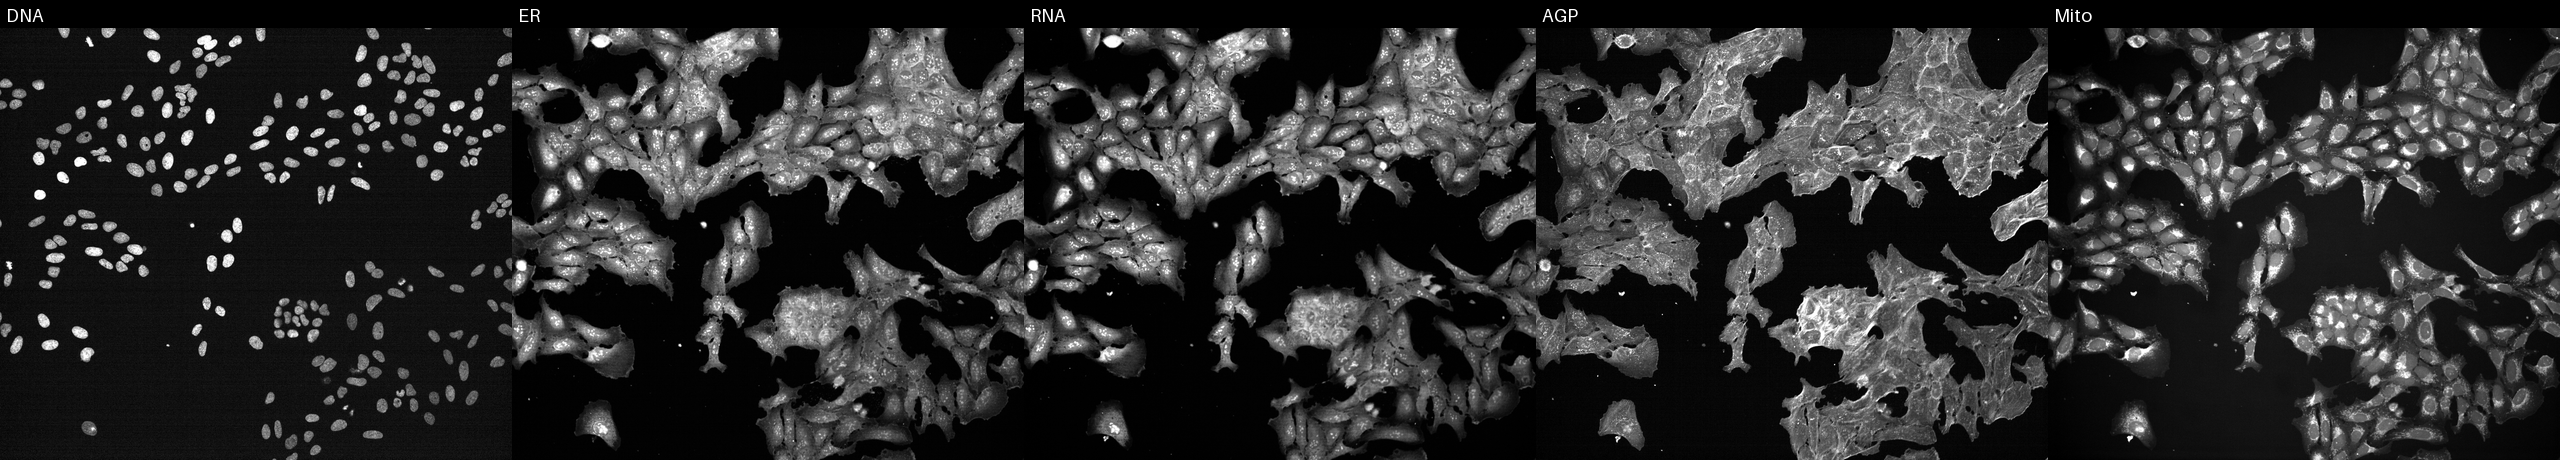
This image strip shows the five Cell Painting channels for a single field of U2OS cells treated with a small-molecule compound. Panels show, left to right, DNA (nuclei); ER (endoplasmic reticulum); RNA (nucleoli and cytoplasmic RNA); AGP (actin cytoskeleton, Golgi, and plasma membrane); Mito (mitochondria). Source 7, plate CP3-SC1-25, well H19.